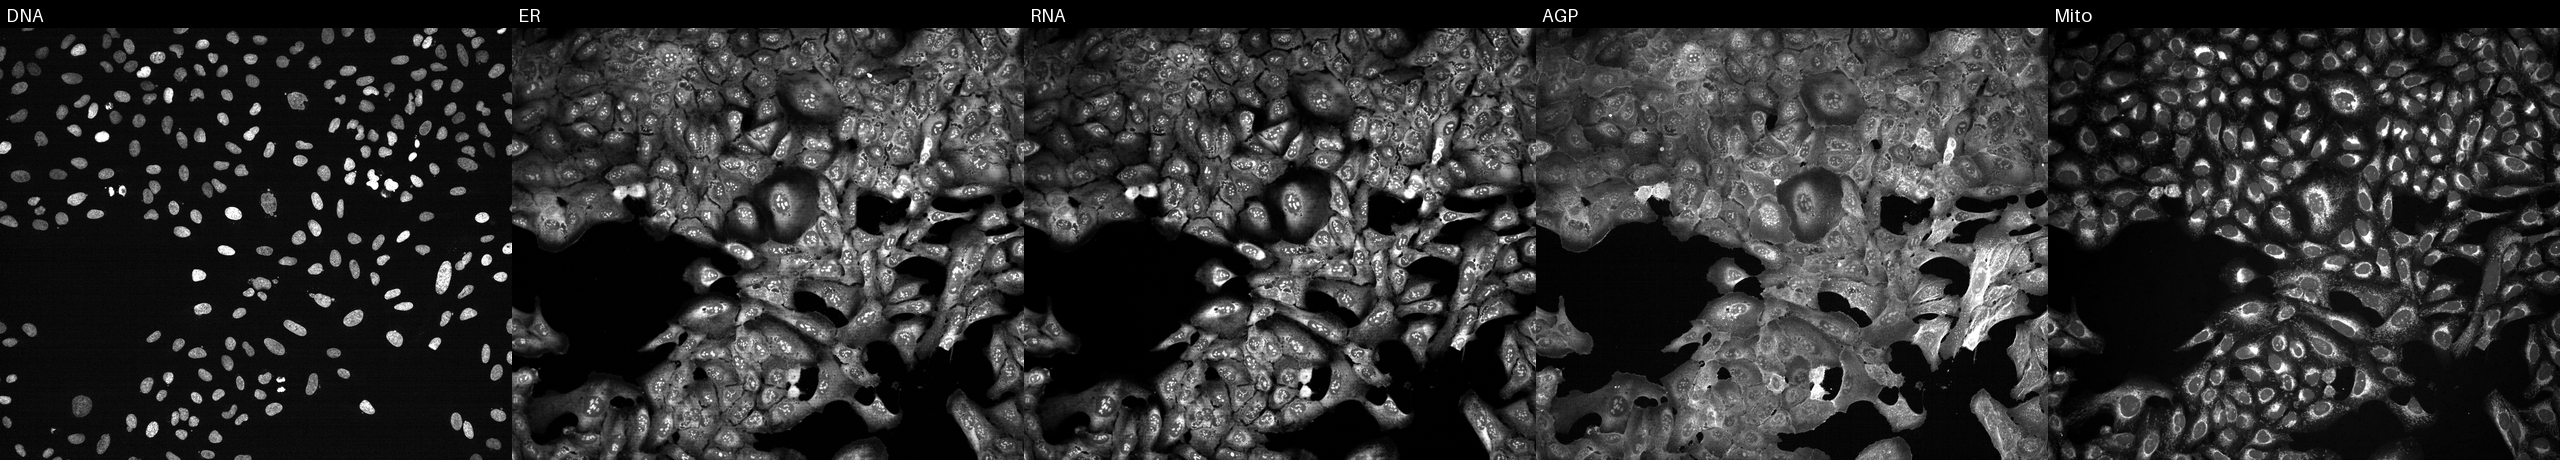
JUMP Cell Painting — CRISPR plate. U2OS cells with METTL7B knocked out by CRISPR (JUMP id JCP2022_804145). Channels (left→right): DNA, ER, RNA, AGP, and Mito. Source 13, plate CP-CC9-R3-02, well A19.